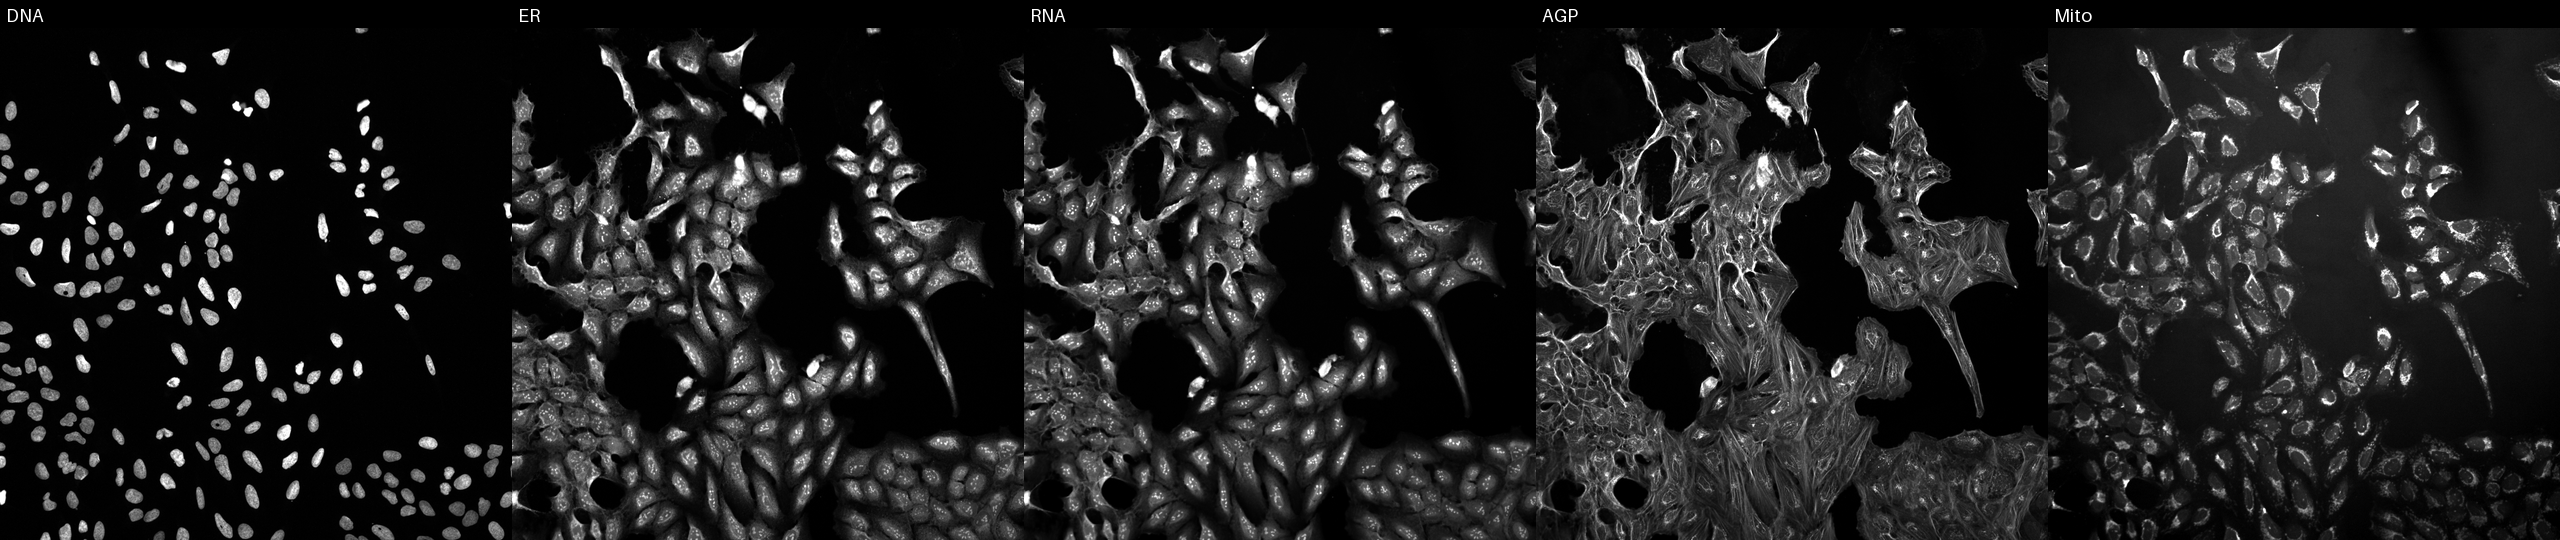
Five-channel Cell Painting image of U2OS cells exposed to the positive-control compound aloxistatin (JUMP id JCP2022_085227). The five panels, left to right, show DNA, ER, RNA, AGP, and Mito. Source 10, plate Dest210726-160150, well F06.